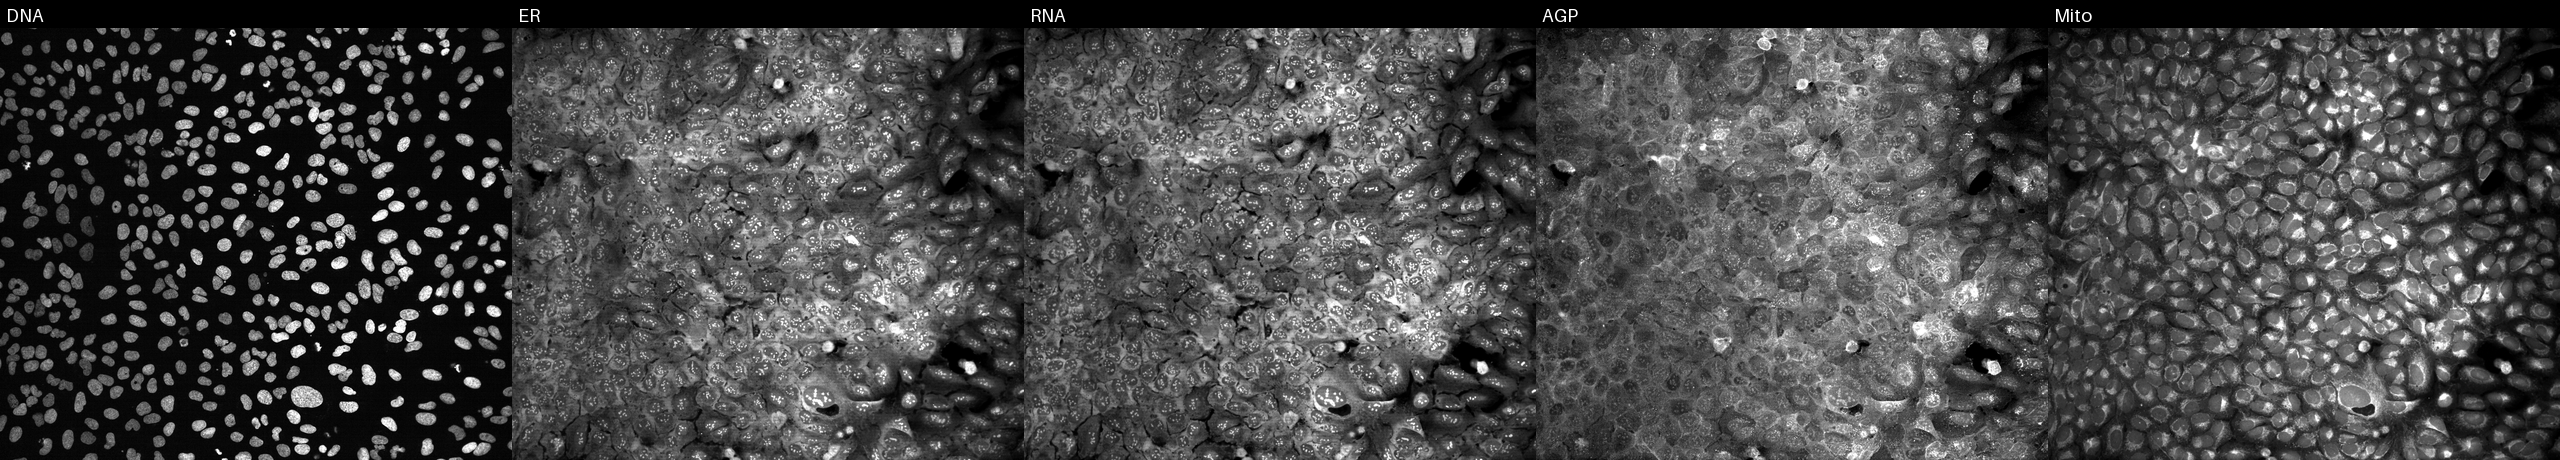
JUMP Cell Painting — CRISPR plate. U2OS cells with GNA11 knocked out by CRISPR (JUMP id JCP2022_802758). Panels show, left to right, DNA, ER, RNA, AGP, and Mito. Source 13, plate CP-CC9-R5-01, well J03.